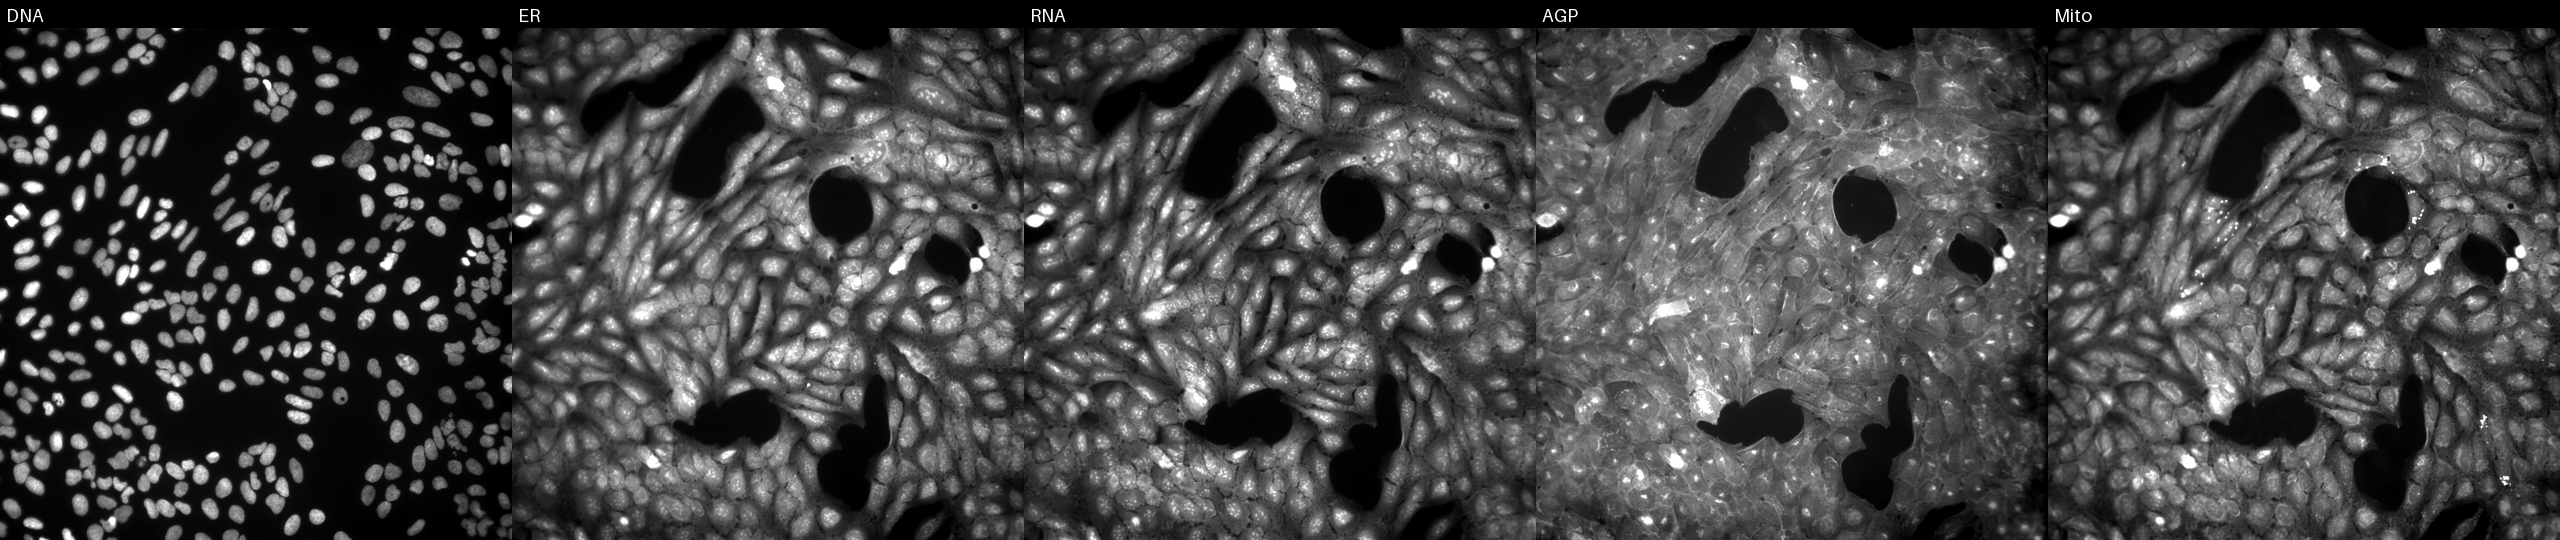
U2OS cells, Cell Painting assay, exposed to the positive-control compound dexamethasone (JUMP id JCP2022_025848). Panels show, left to right, Hoechst 33342, concanavalin A, SYTO 14, phalloidin and WGA, MitoTracker. Each panel is percentile-stretched 16-bit fluorescence.